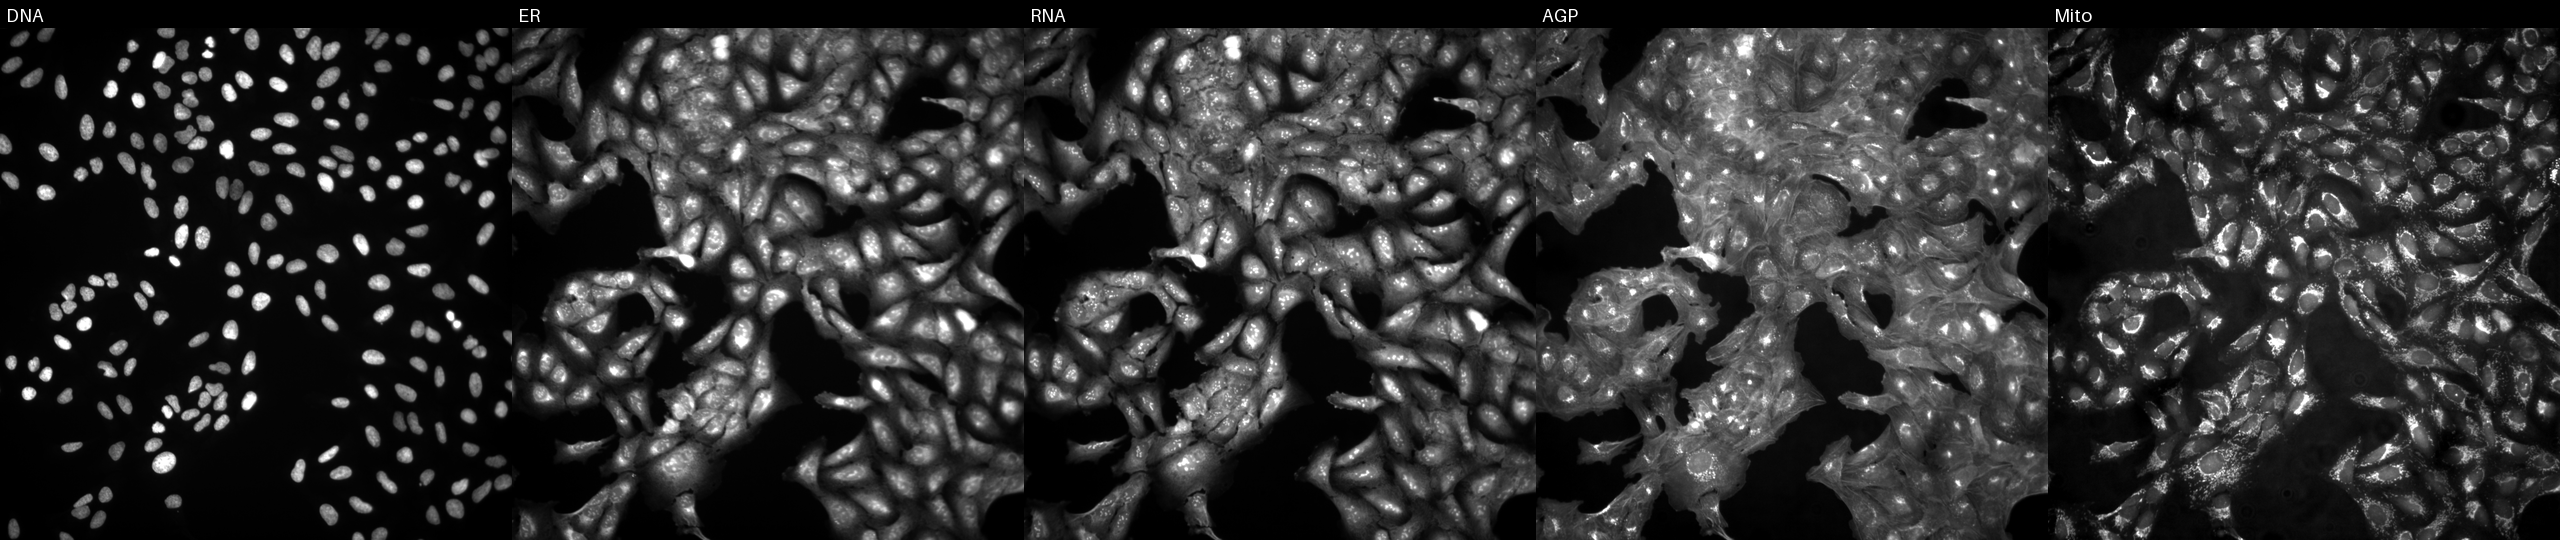
The five panels, left to right, show DNA, ER, RNA, AGP, and Mito. U2OS osteosarcoma cells untreated (empty-well control) (JUMP id JCP2022_999999). Cell Painting assay, JUMP-CP dataset. Source 4, plate BR00123946, well C23.